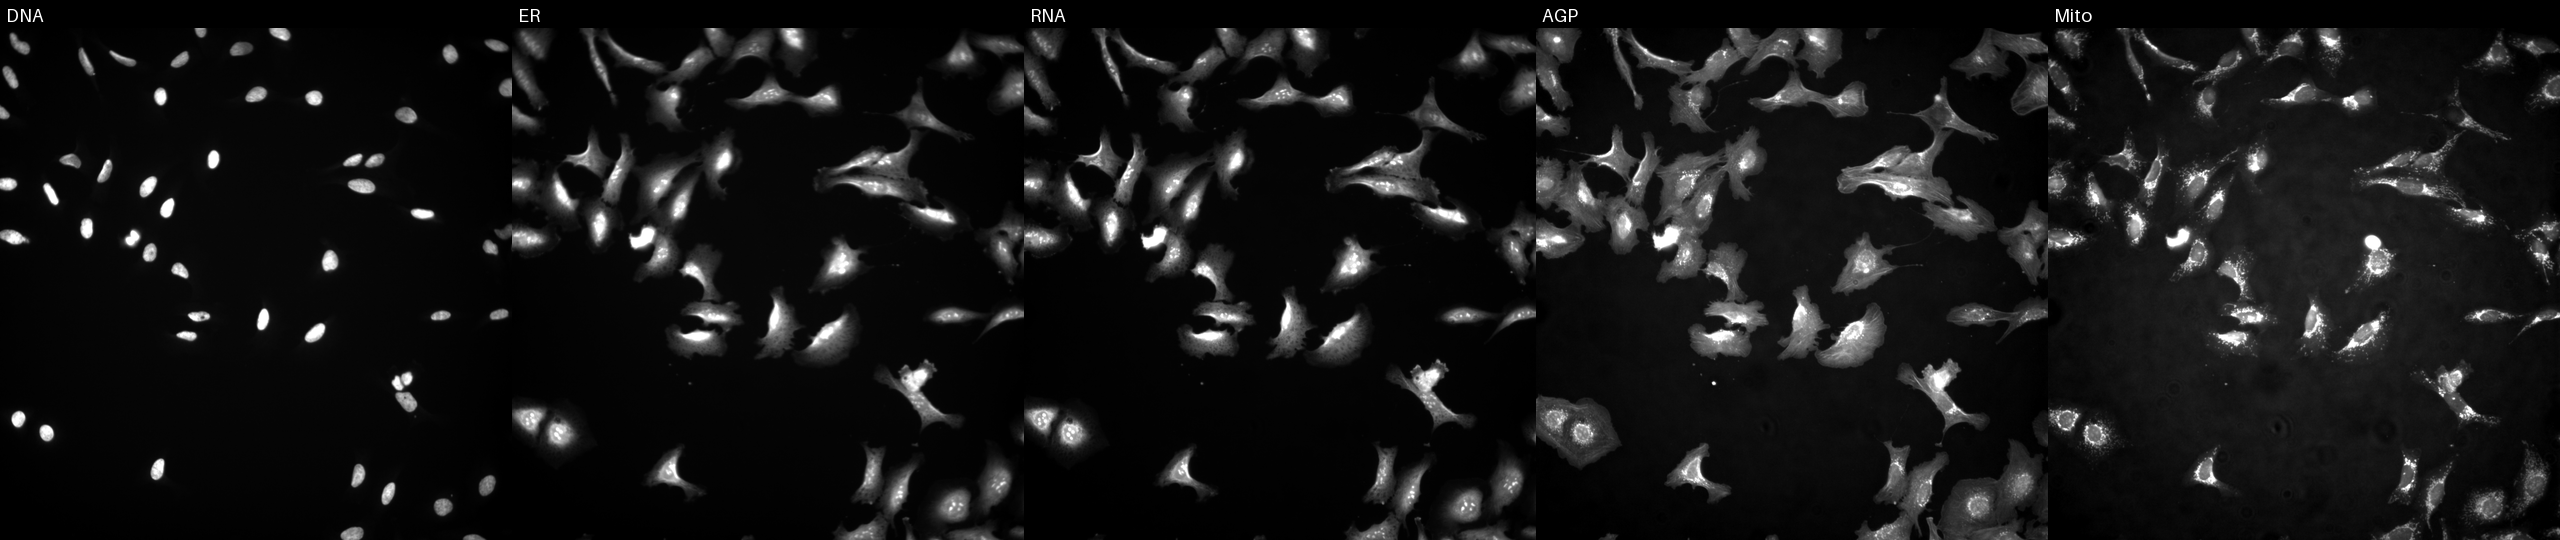
High-content fluorescence microscopy (Cell Painting). Cell line: U2OS. Perturbation: overexpressing ZZZ3 via ORF transduction. Channels (left→right): Hoechst 33342, concanavalin A, SYTO 14, phalloidin and WGA, MitoTracker.